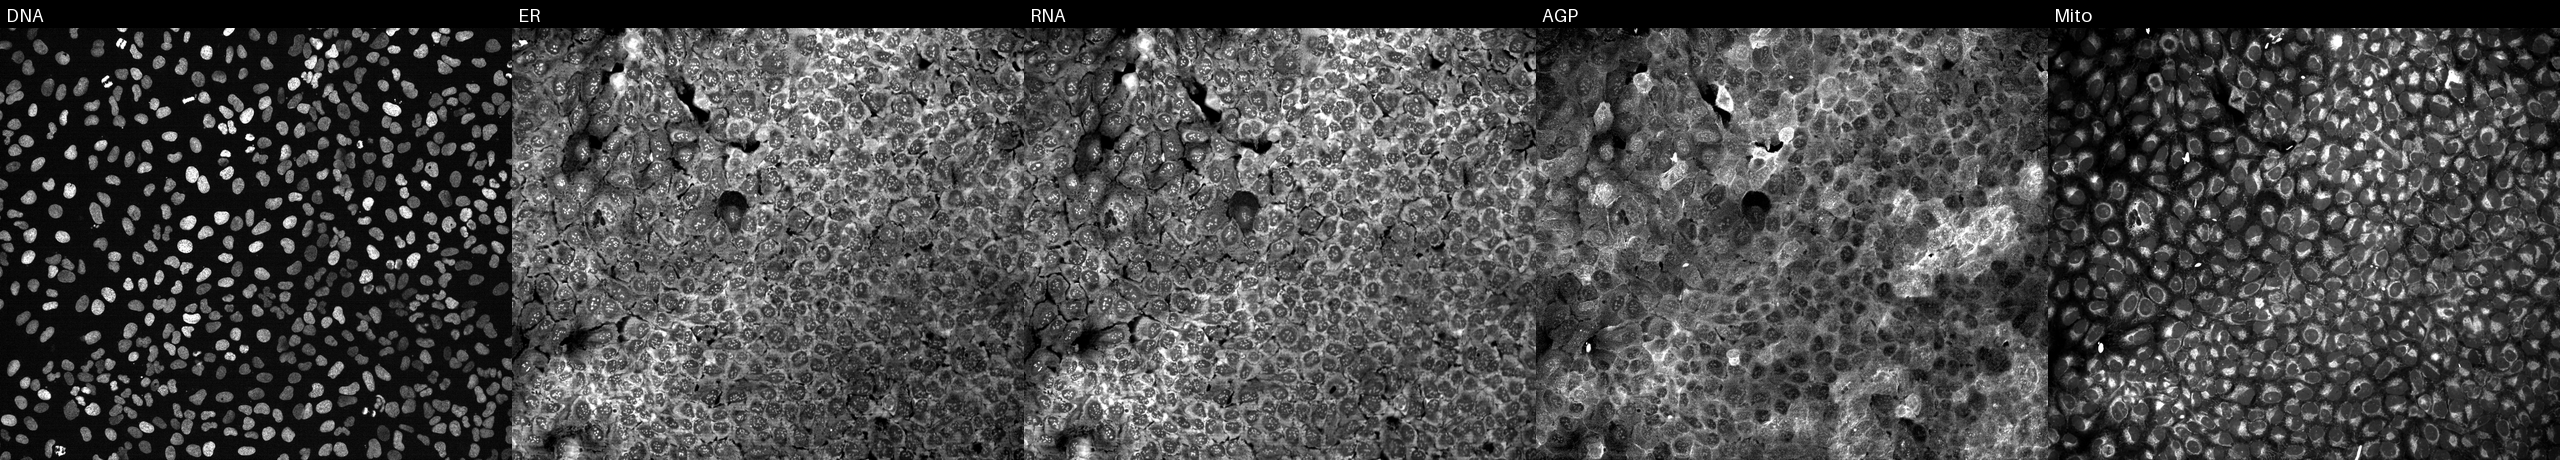
The five panels, left to right, show Hoechst 33342, concanavalin A, SYTO 14, phalloidin and WGA, MitoTracker. U2OS osteosarcoma cells CRISPR-edited to disrupt OLR1. Cell Painting assay, JUMP-CP dataset.